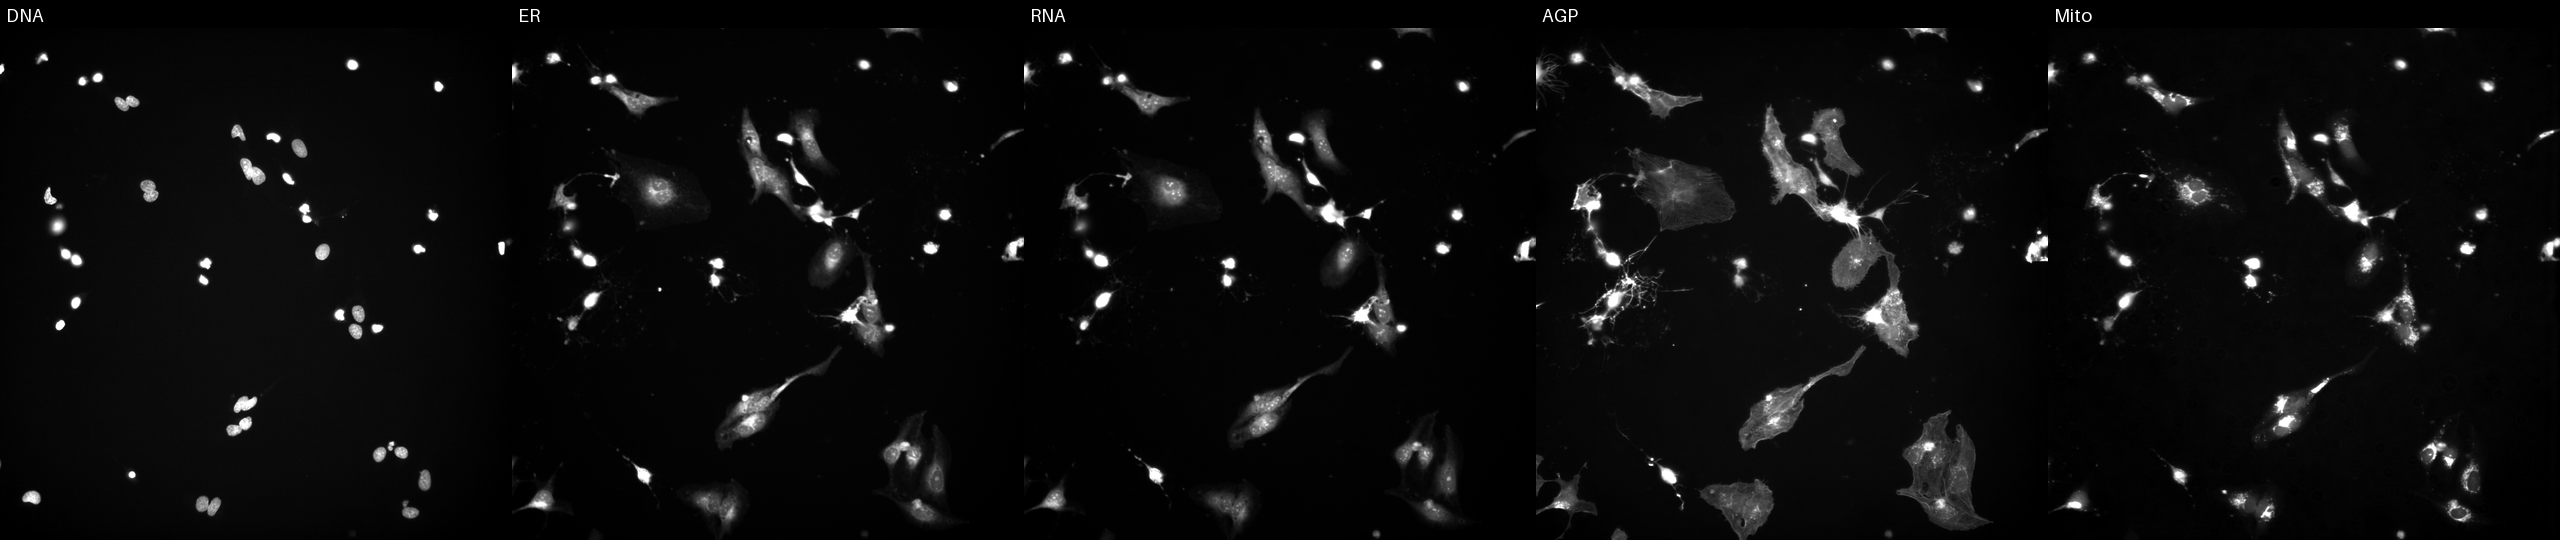
Five-channel Cell Painting image of U2OS cells treated with a small-molecule compound (InChIKey PBCZSGKMGDDXIJ-UHFFFAOYSA-N) (JUMP id JCP2022_067441). Channels (left→right): DNA (nuclei); ER (endoplasmic reticulum); RNA (nucleoli and cytoplasmic RNA); AGP (actin cytoskeleton, Golgi, and plasma membrane); Mito (mitochondria).